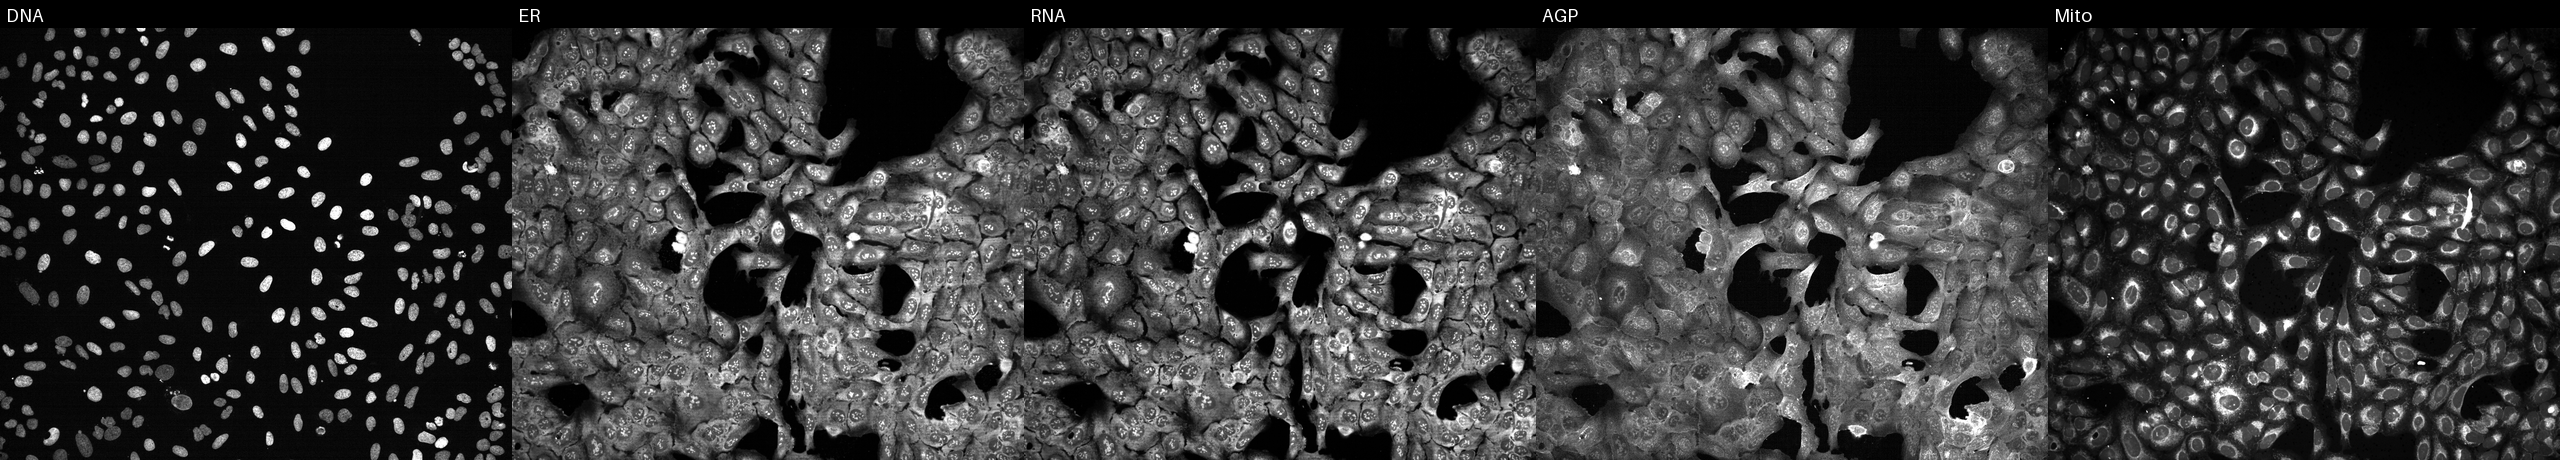
High-content fluorescence microscopy (Cell Painting). Cell line: U2OS. Perturbation: following CRISPR knockout of EREG. Channels (left→right): DNA, ER, RNA, AGP, and Mito.